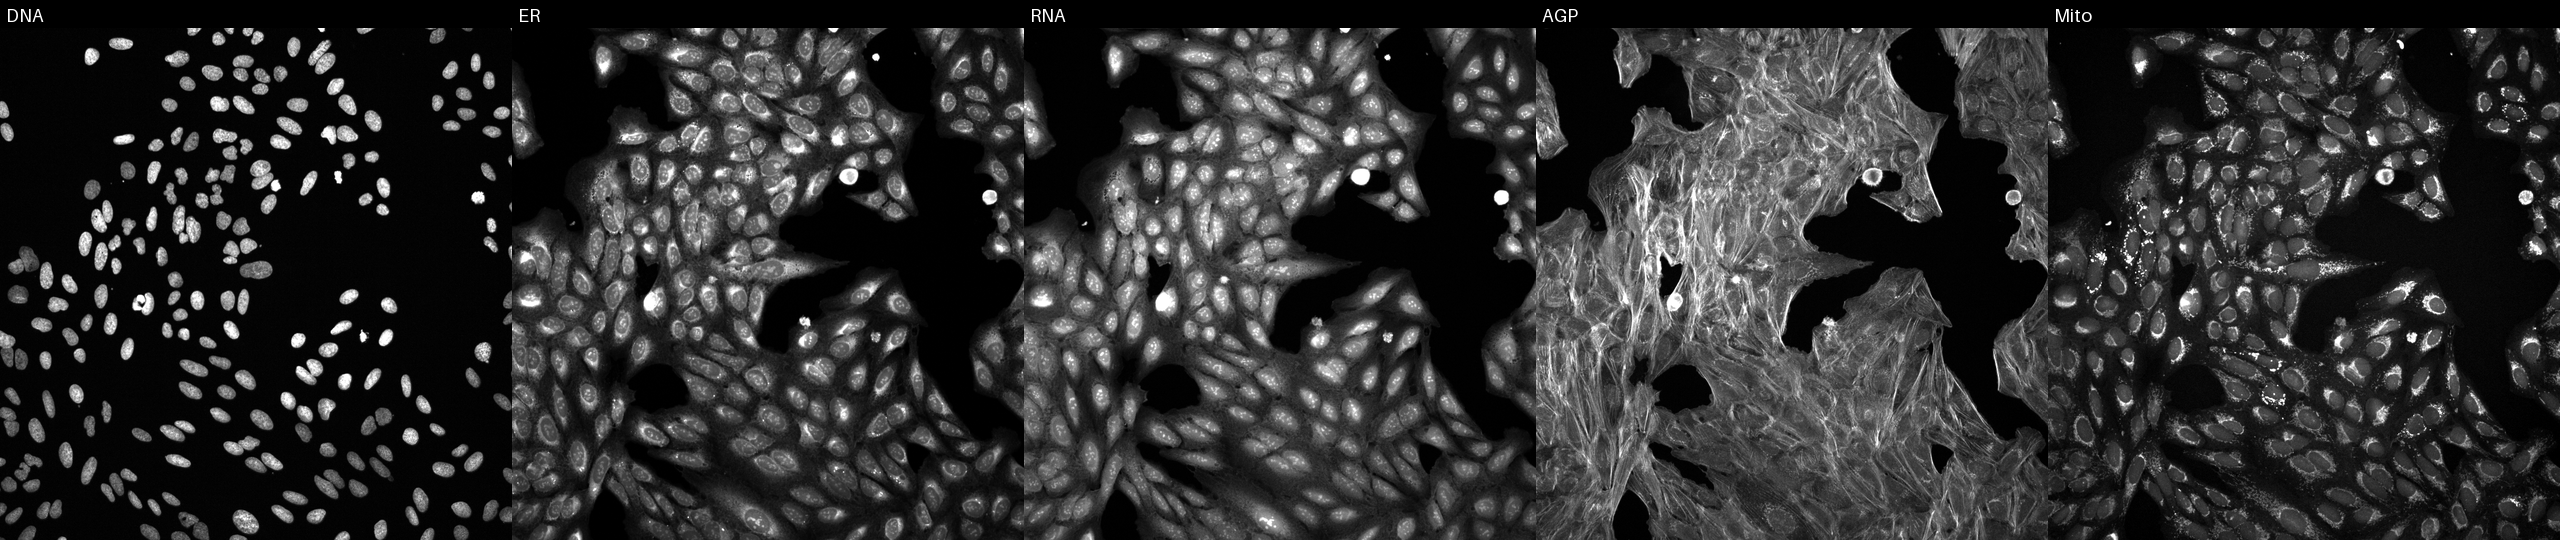
Five-channel Cell Painting image of U2OS cells exposed to a small-molecule compound (InChIKey GNAGCRHVTNOFKY-UHFFFAOYSA-N) (JUMP id JCP2022_026534). From left to right: DNA (nuclei); ER (endoplasmic reticulum); RNA (nucleoli and cytoplasmic RNA); AGP (actin cytoskeleton, Golgi, and plasma membrane); Mito (mitochondria). Source 6, plate 110000293083, well K10.